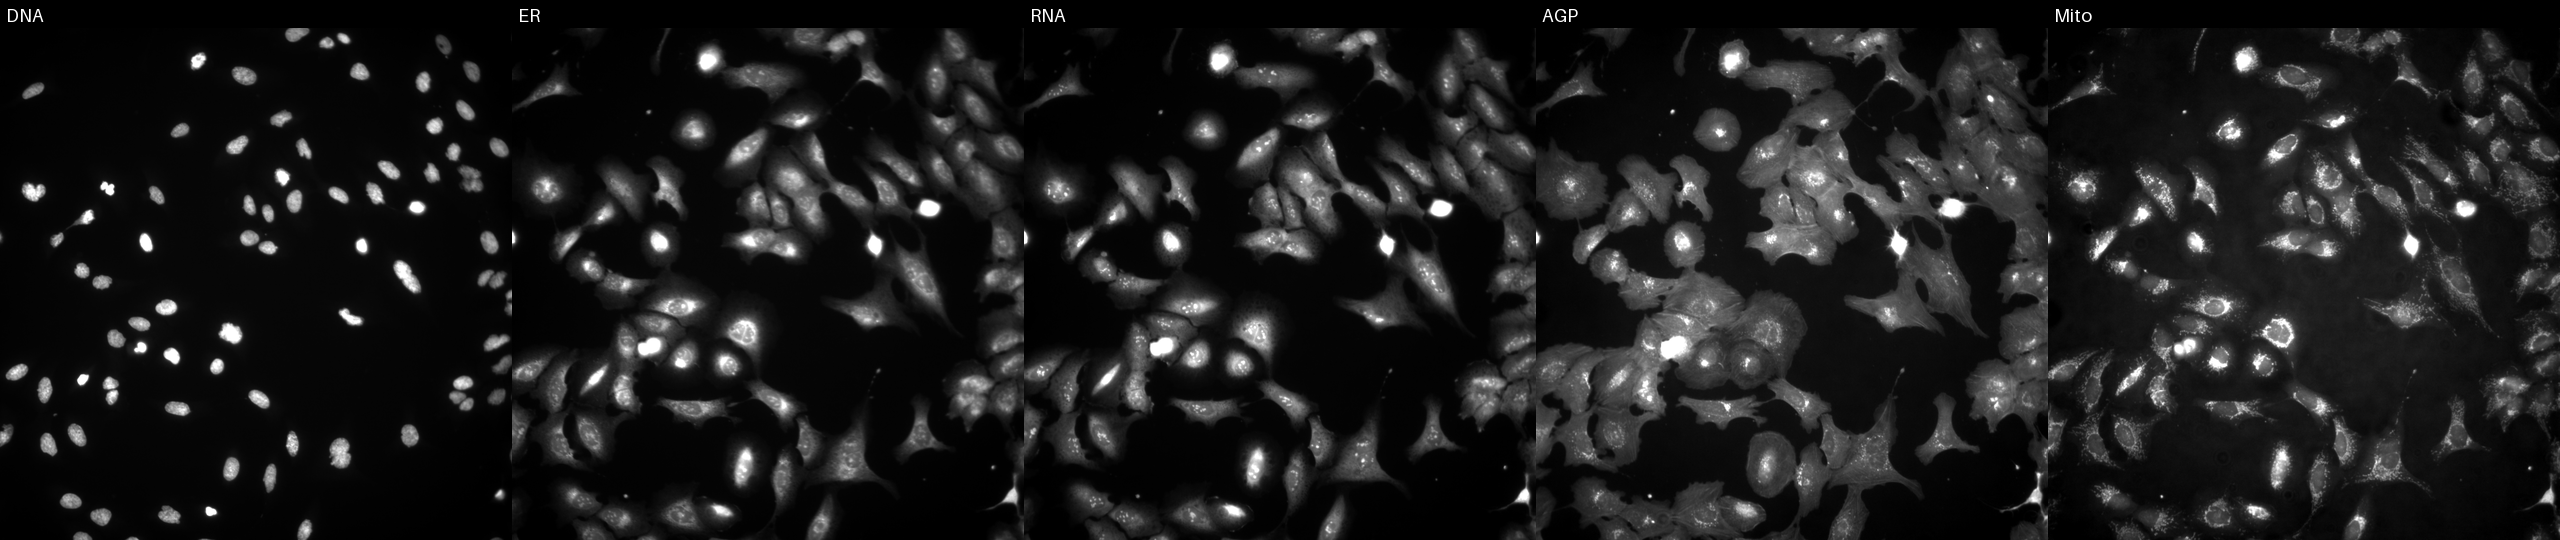
Five-channel Cell Painting image of U2OS cells with BANF1 overexpressed (ORF). Panels show, left to right, DNA (nuclei); ER (endoplasmic reticulum); RNA (nucleoli and cytoplasmic RNA); AGP (actin cytoskeleton, Golgi, and plasma membrane); Mito (mitochondria). Source 4, plate BR00123509, well J17.